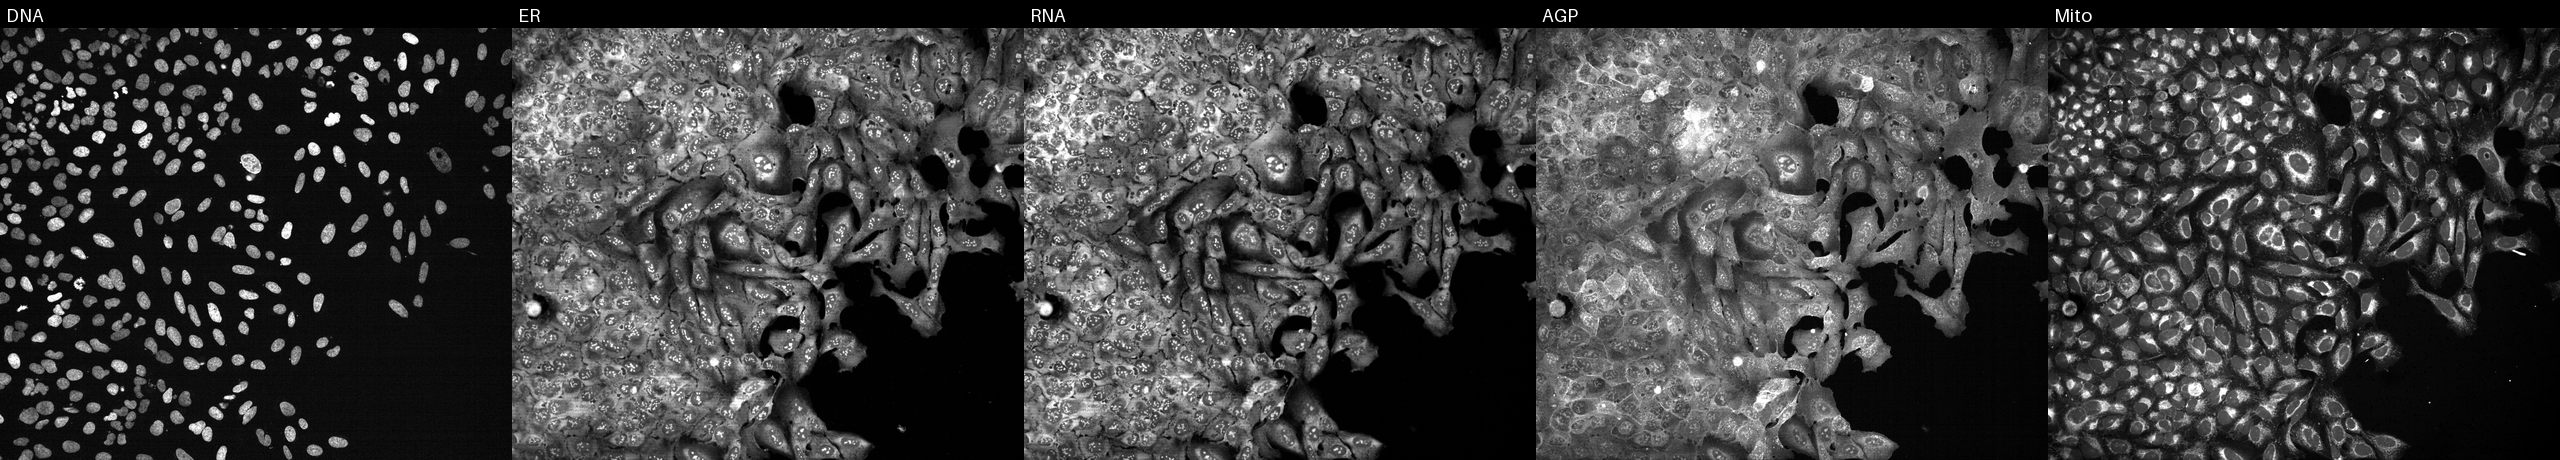
JUMP Cell Painting — CRISPR plate. U2OS cells with PARP2 knocked out by CRISPR (JUMP id JCP2022_804926). The five panels, left to right, show DNA (nuclei); ER (endoplasmic reticulum); RNA (nucleoli and cytoplasmic RNA); AGP (actin cytoskeleton, Golgi, and plasma membrane); Mito (mitochondria). Source 13, plate CP-CC9-R4-04, well J19.